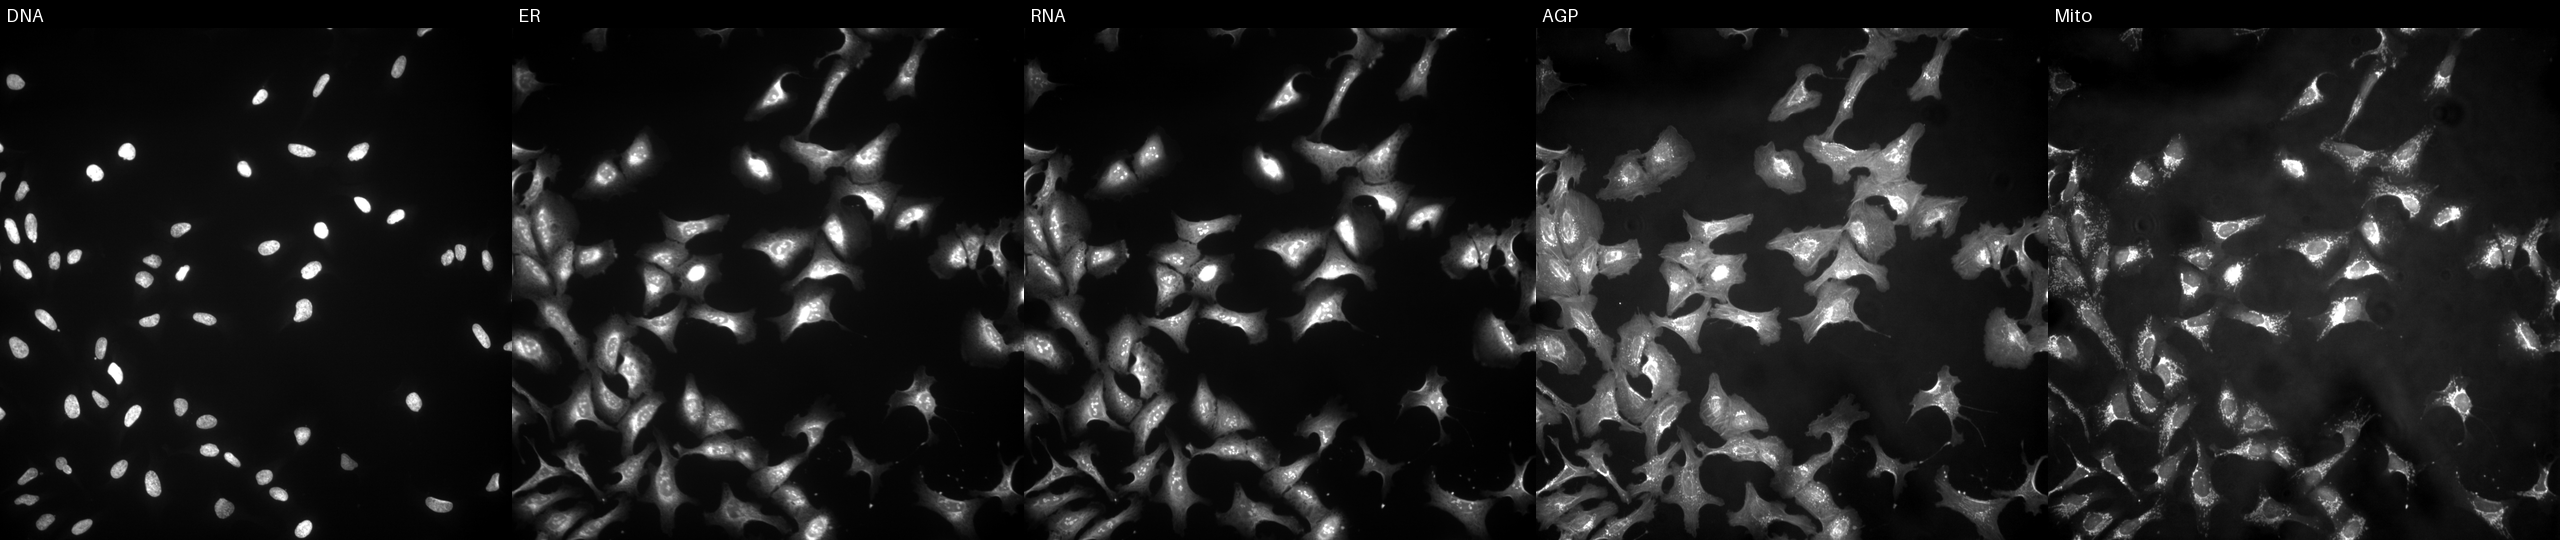
Panels show, left to right, DNA, ER, RNA, AGP, and Mito. U2OS osteosarcoma cells with CNP overexpressed (ORF) (JUMP id JCP2022_905624). Cell Painting assay, JUMP-CP dataset.